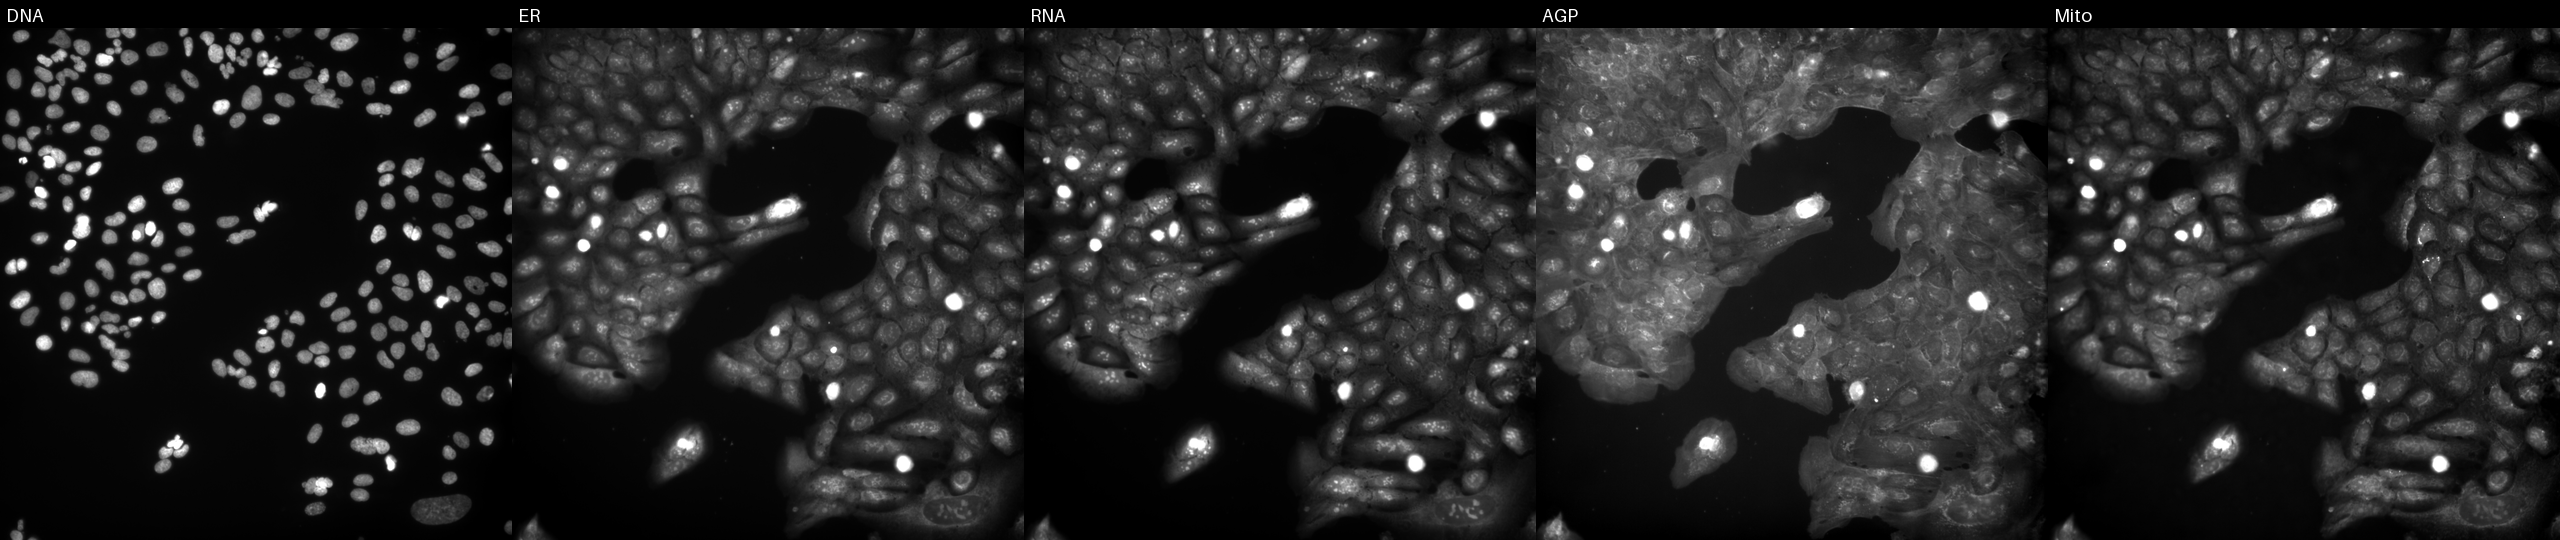
High-content fluorescence microscopy (Cell Painting). Cell line: U2OS. Perturbation: perturbed with a small-molecule compound (InChIKey RKJVXMKEAVMWHX-UHFFFAOYSA-N). From left to right: DNA (nuclei); ER (endoplasmic reticulum); RNA (nucleoli and cytoplasmic RNA); AGP (actin cytoskeleton, Golgi, and plasma membrane); Mito (mitochondria).